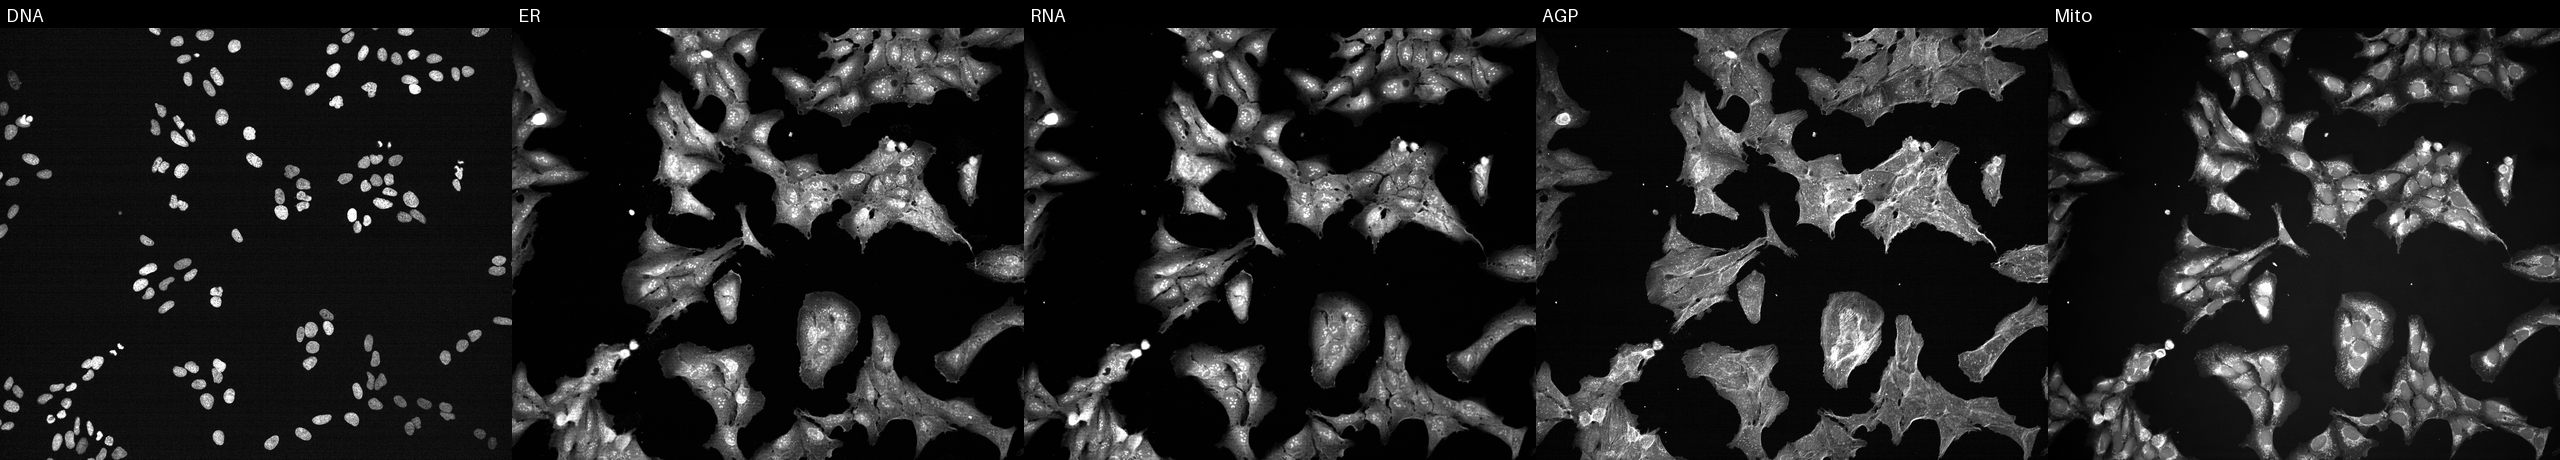
Five-channel Cell Painting image of U2OS cells treated with a small-molecule compound (InChIKey FYIBXBFDXNPBSF-UHFFFAOYSA-N). Panels show, left to right, Hoechst 33342, concanavalin A, SYTO 14, phalloidin and WGA, MitoTracker.